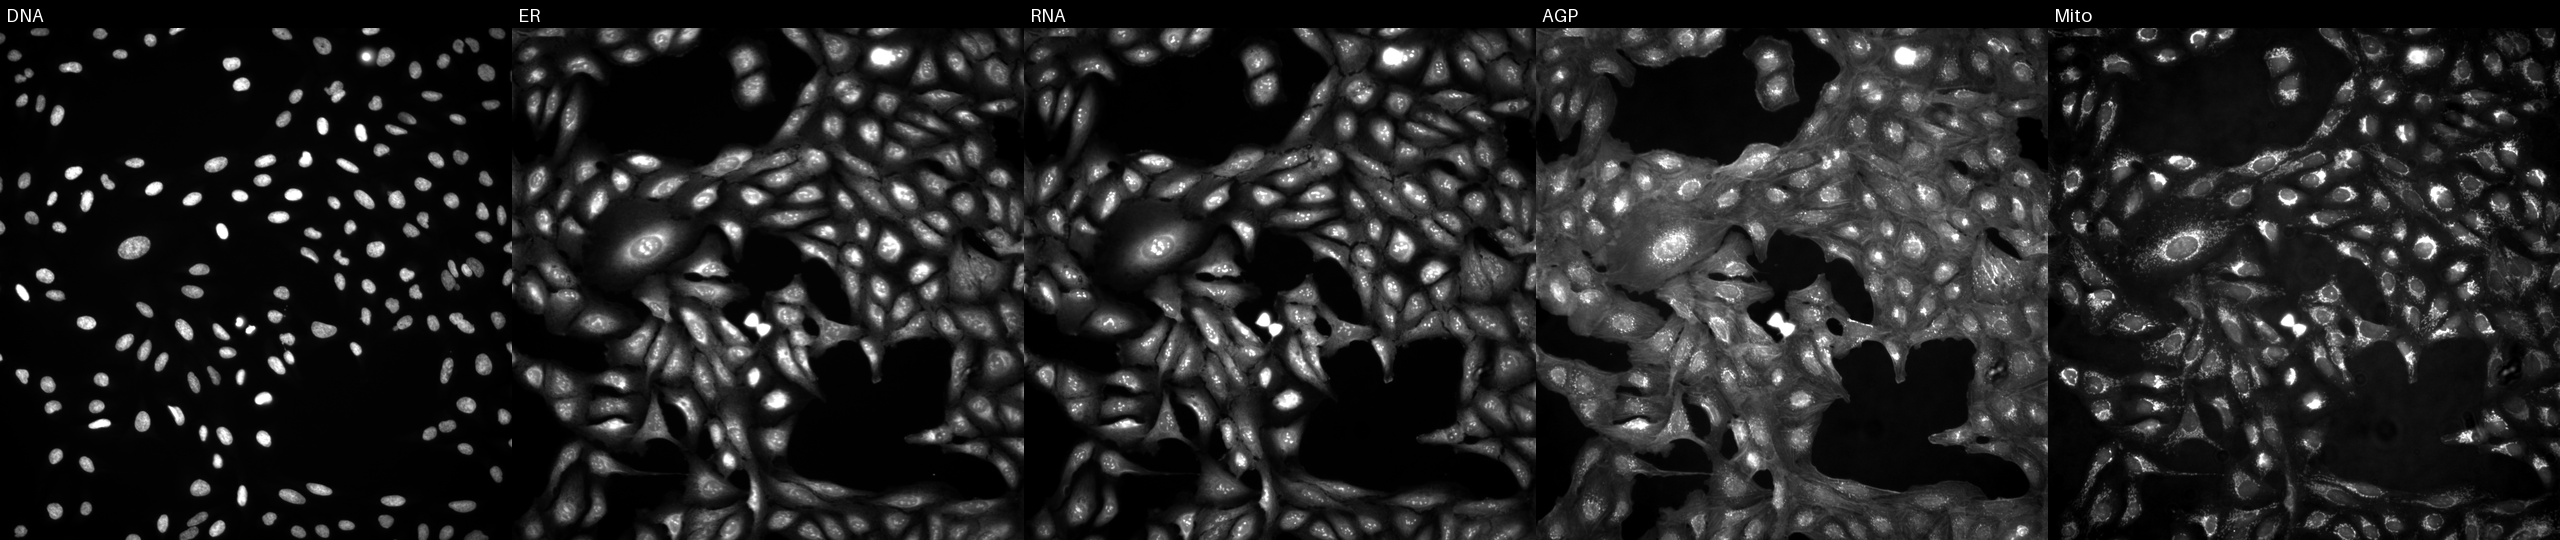
U2OS cells, Cell Painting assay, in an empty control well (no perturbation) (JUMP id JCP2022_999999). Channels (left→right): Hoechst 33342, concanavalin A, SYTO 14, phalloidin and WGA, MitoTracker. Each panel is percentile-stretched 16-bit fluorescence. Source 4, plate BR00124793, well M08.